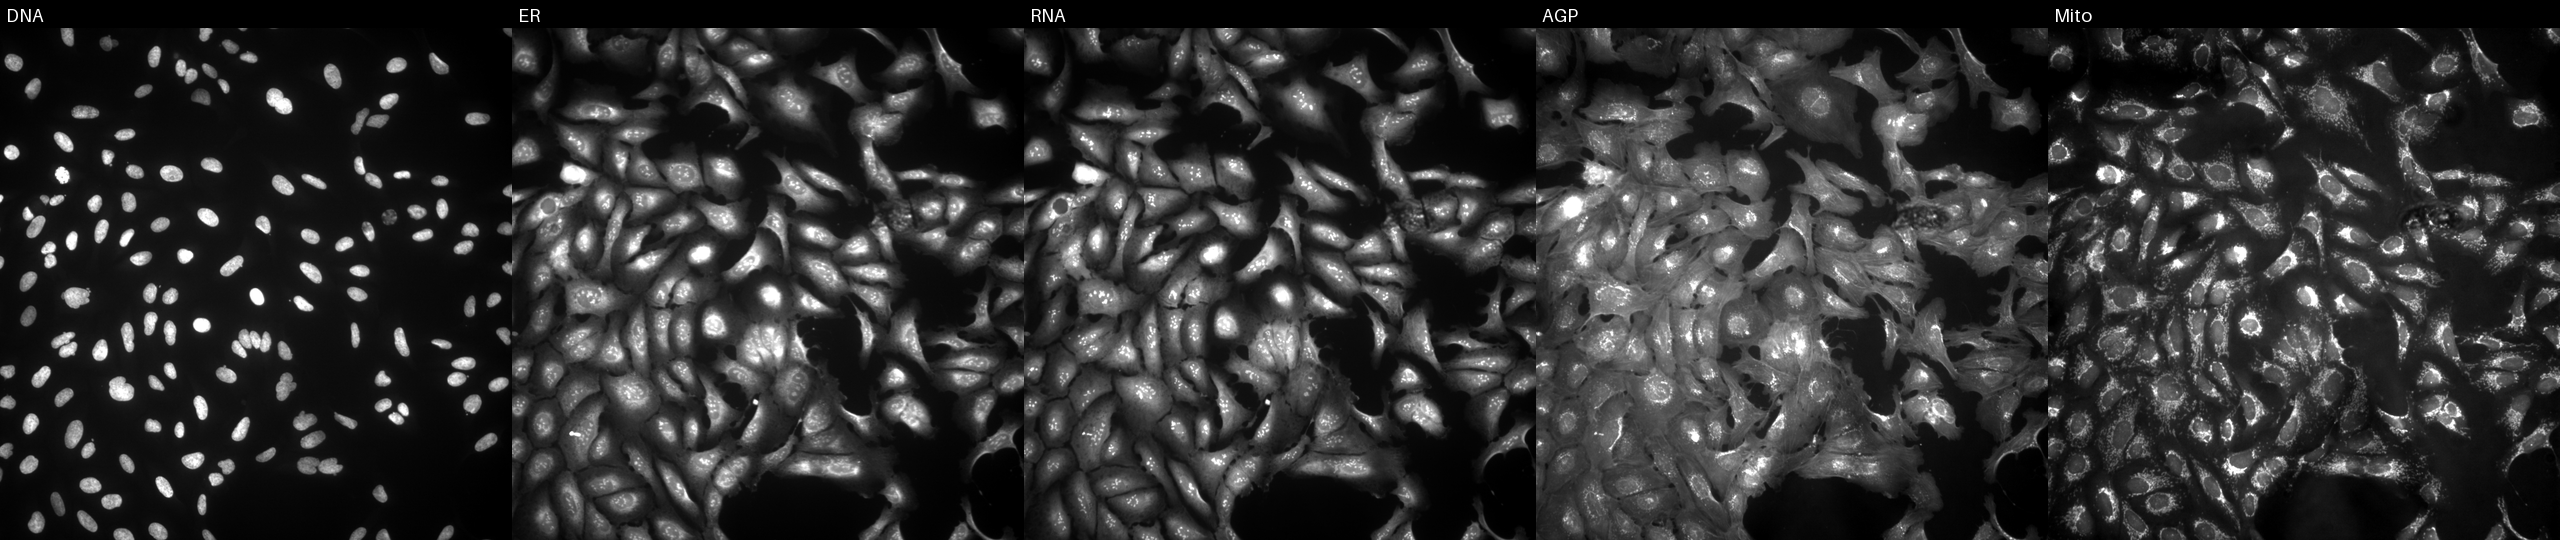
JUMP Cell Painting — ORF plate. U2OS cells transduced with an ORF construct for CYP2C18 (JUMP id JCP2022_900379). The five panels, left to right, show DNA (nuclei); ER (endoplasmic reticulum); RNA (nucleoli and cytoplasmic RNA); AGP (actin cytoskeleton, Golgi, and plasma membrane); Mito (mitochondria).